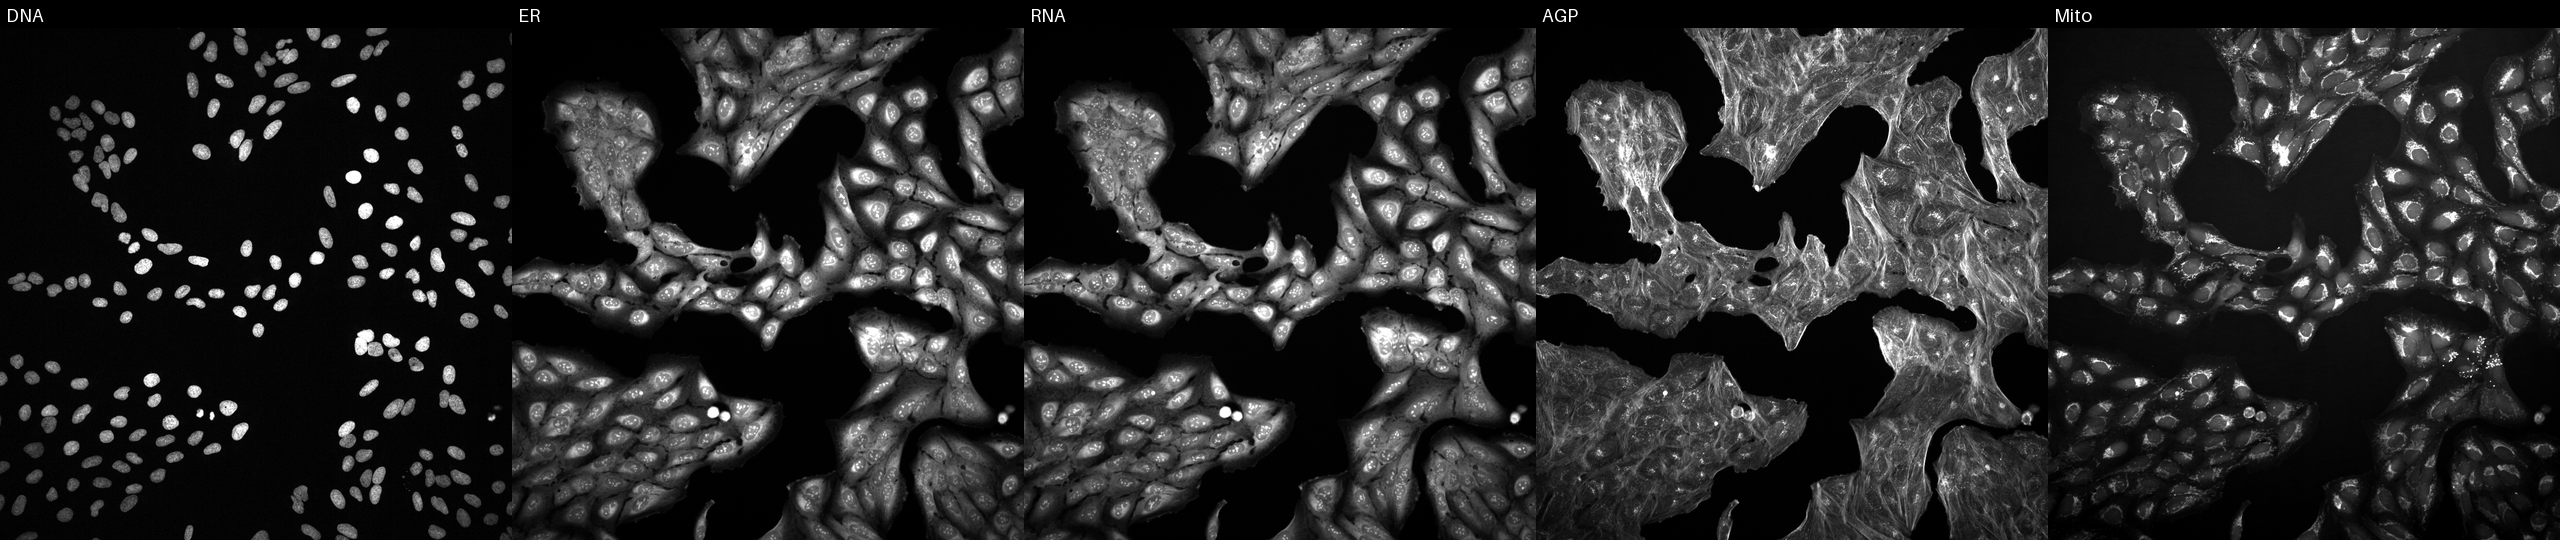
This image strip shows the five Cell Painting channels for a single field of U2OS cells exposed to a small-molecule compound (JUMP id JCP2022_014114). From left to right: Hoechst 33342, concanavalin A, SYTO 14, phalloidin and WGA, MitoTracker.